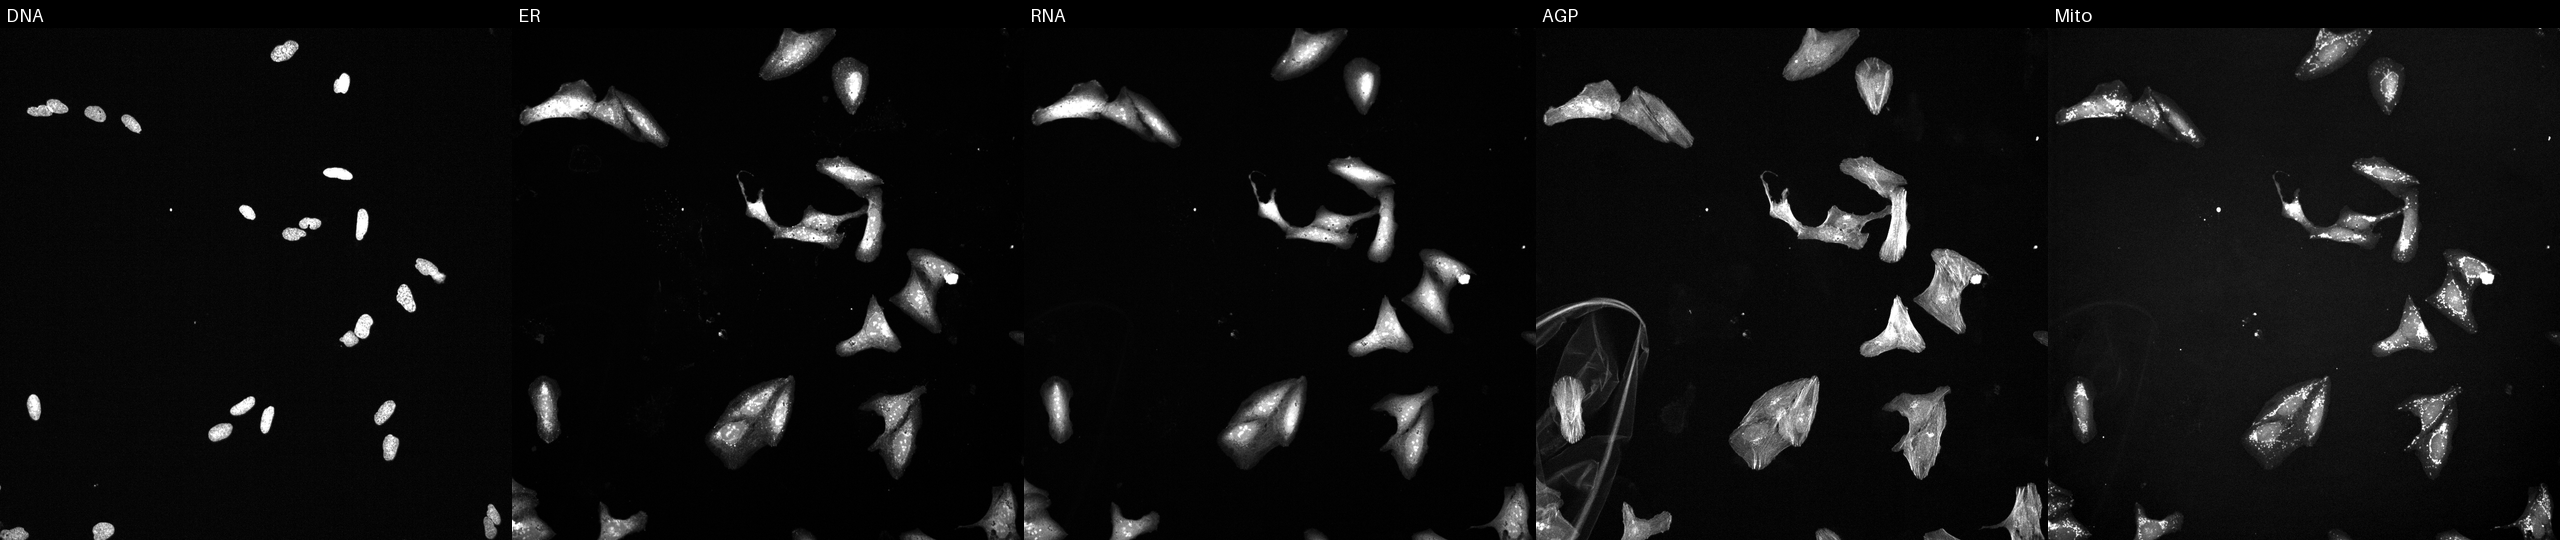
High-content fluorescence microscopy (Cell Painting). Cell line: U2OS. Perturbation: treated with a small-molecule compound (InChIKey YKJYKKNCCRKFSL-UHFFFAOYSA-N) (JUMP id JCP2022_109043). From left to right: DNA, ER, RNA, AGP, and Mito.